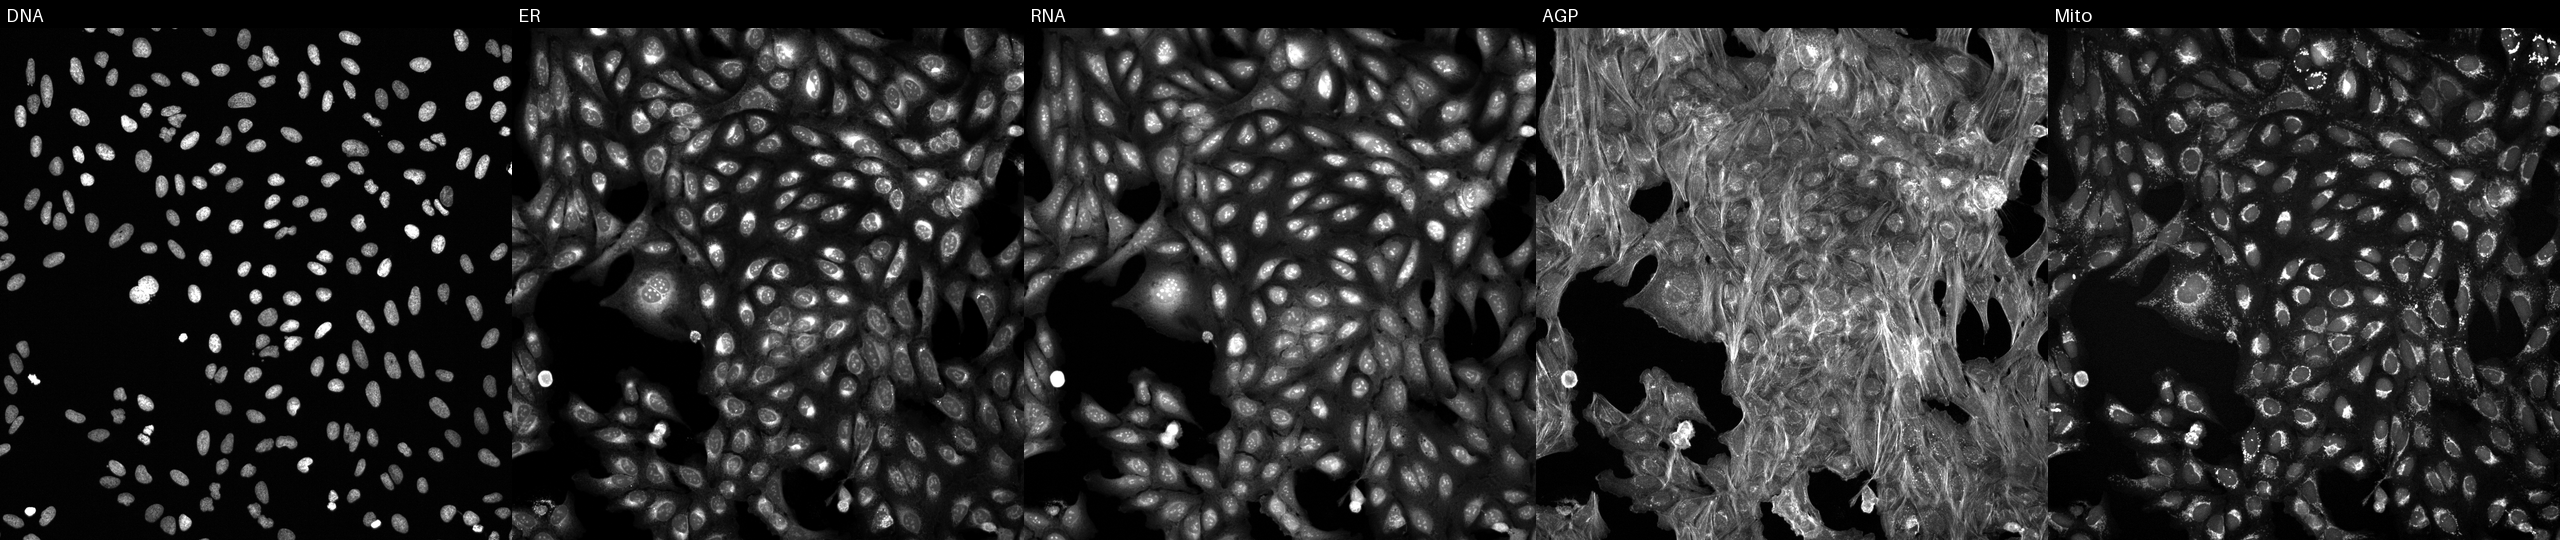
JUMP Cell Painting — TARGET2 plate. U2OS cells treated with DMSO vehicle only (negative control) (JUMP id JCP2022_033924). Panels show, left to right, DNA, ER, RNA, AGP, and Mito. Source 6, plate 110000293093, well E01.